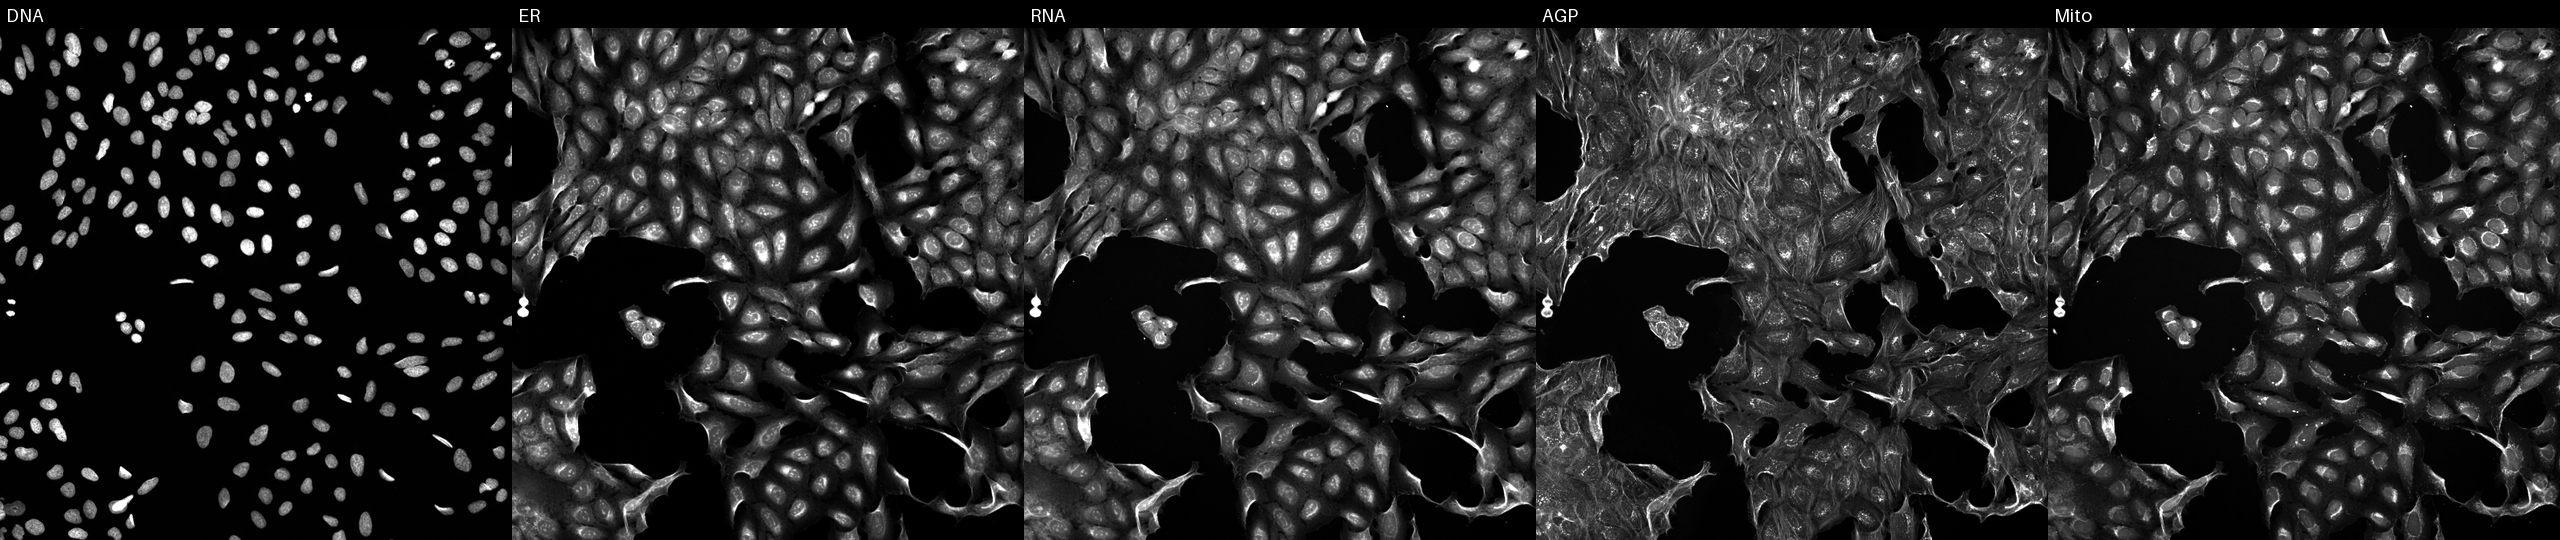
U2OS cells, Cell Painting assay, treated with DMSO vehicle only (negative control). Channels (left→right): Hoechst 33342, concanavalin A, SYTO 14, phalloidin and WGA, MitoTracker. Each panel is percentile-stretched 16-bit fluorescence.